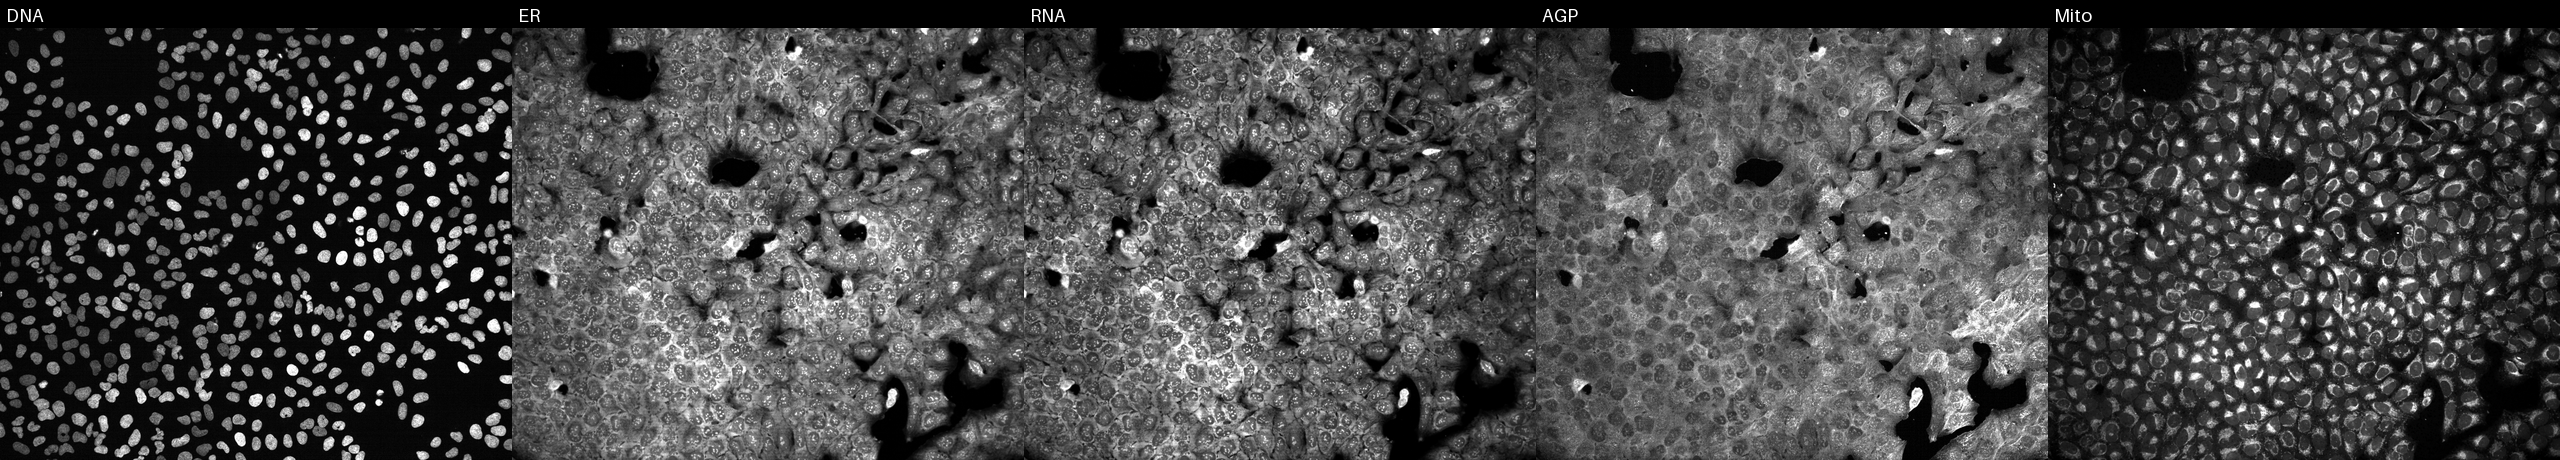
Five-channel Cell Painting image of U2OS cells treated with NVS-PAK1-1 (positive-control compound) (JUMP id JCP2022_064022). Panels show, left to right, DNA, ER, RNA, AGP, and Mito. Source 13, plate CP-CC9-R3-02, well N01.